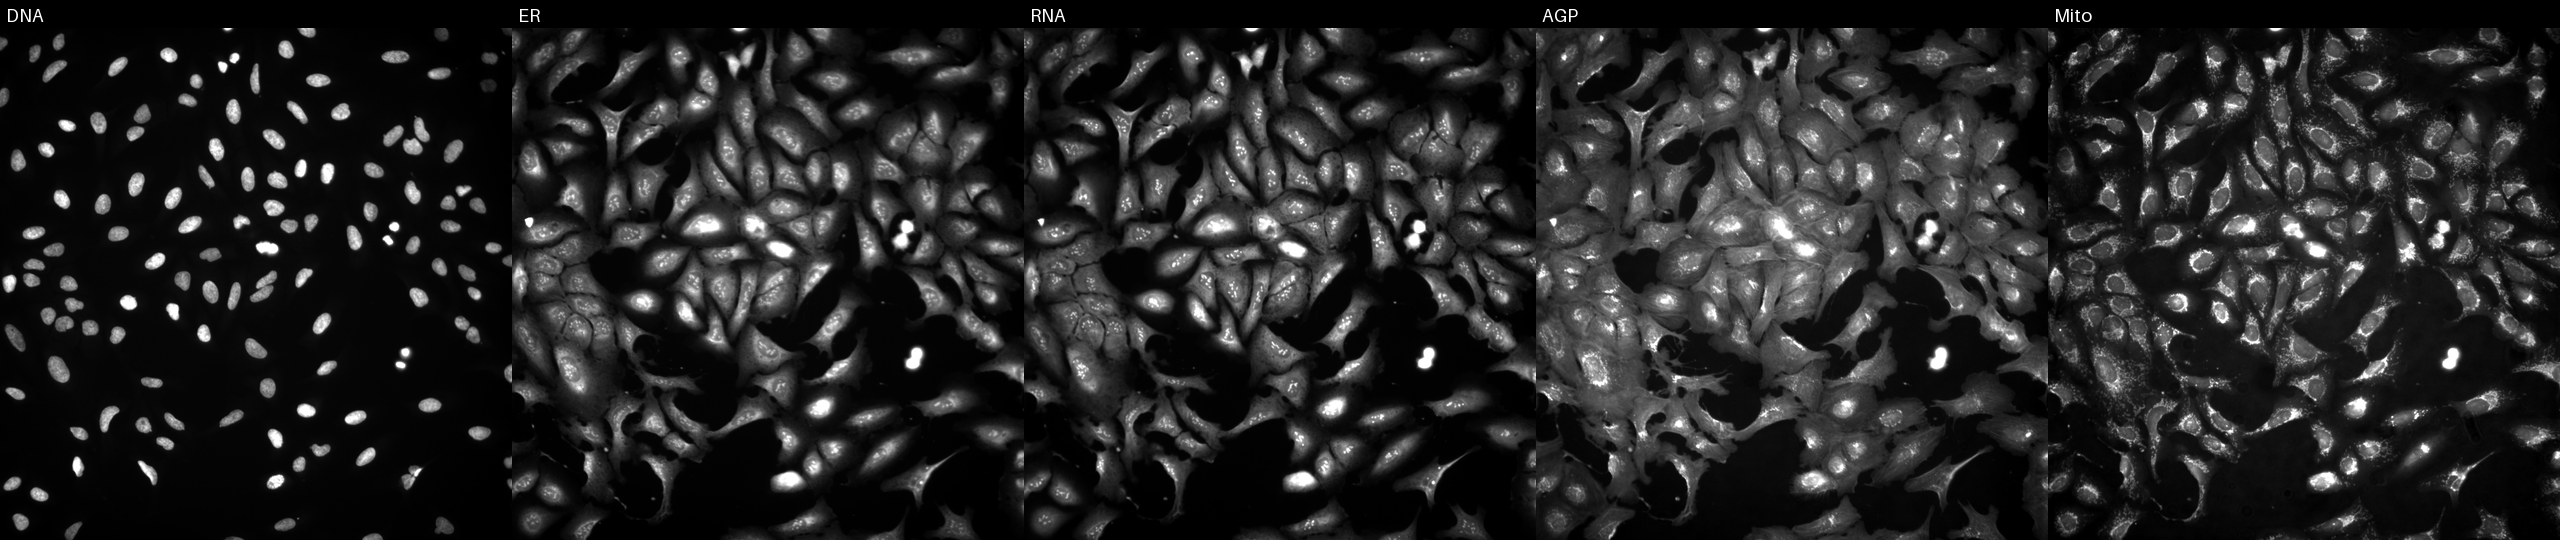
High-content fluorescence microscopy (Cell Painting). Cell line: U2OS. Perturbation: transduced with an ORF construct for CEP63 (JUMP id JCP2022_903928). Channels (left→right): DNA (nuclei); ER (endoplasmic reticulum); RNA (nucleoli and cytoplasmic RNA); AGP (actin cytoskeleton, Golgi, and plasma membrane); Mito (mitochondria).